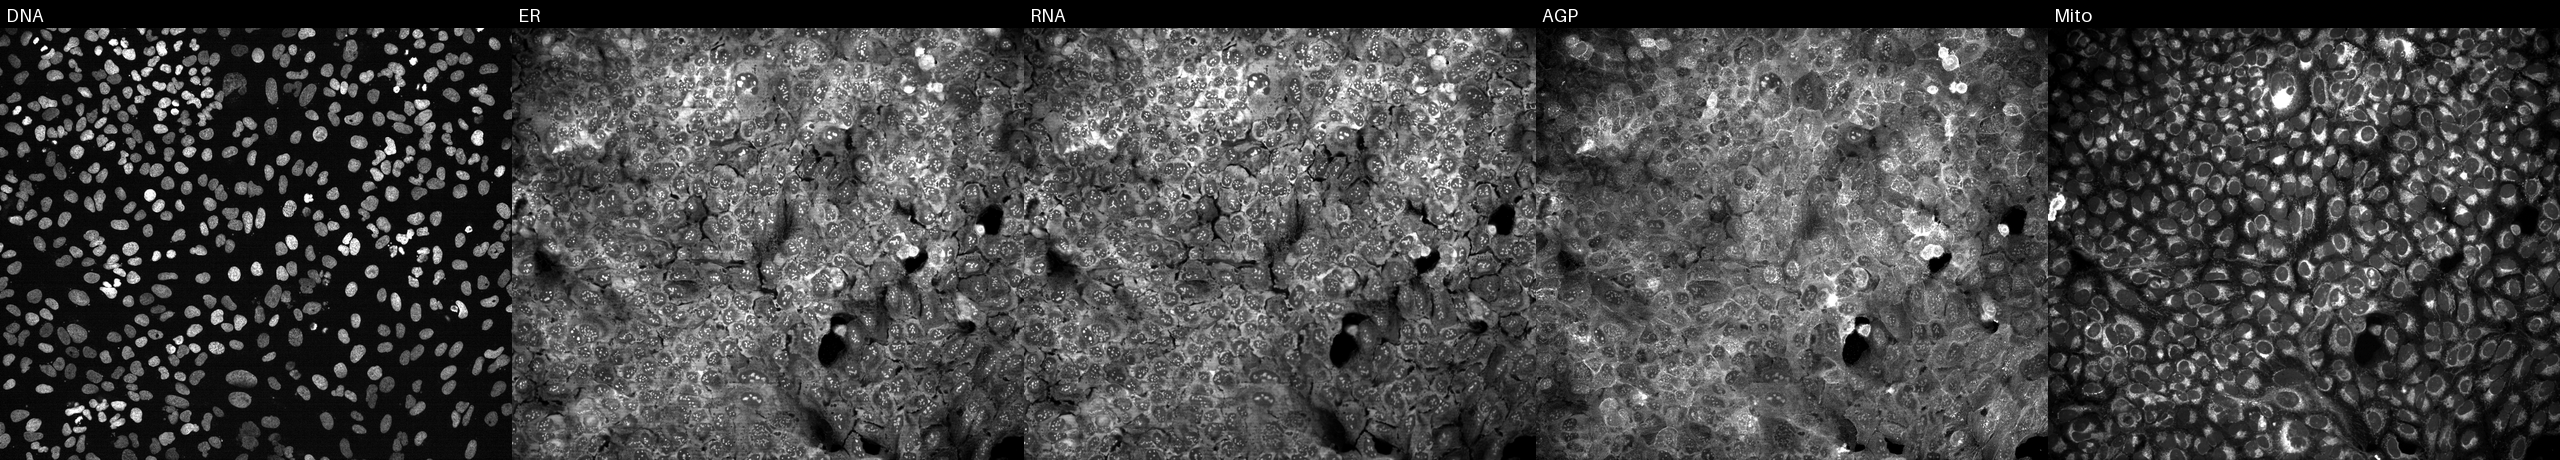
High-content fluorescence microscopy (Cell Painting). Cell line: U2OS. Perturbation: following CRISPR knockout of HSD11B1 (JUMP id JCP2022_803237). Panels show, left to right, DNA, ER, RNA, AGP, and Mito. Source 13, plate CP-CC9-R4-04, well M09.